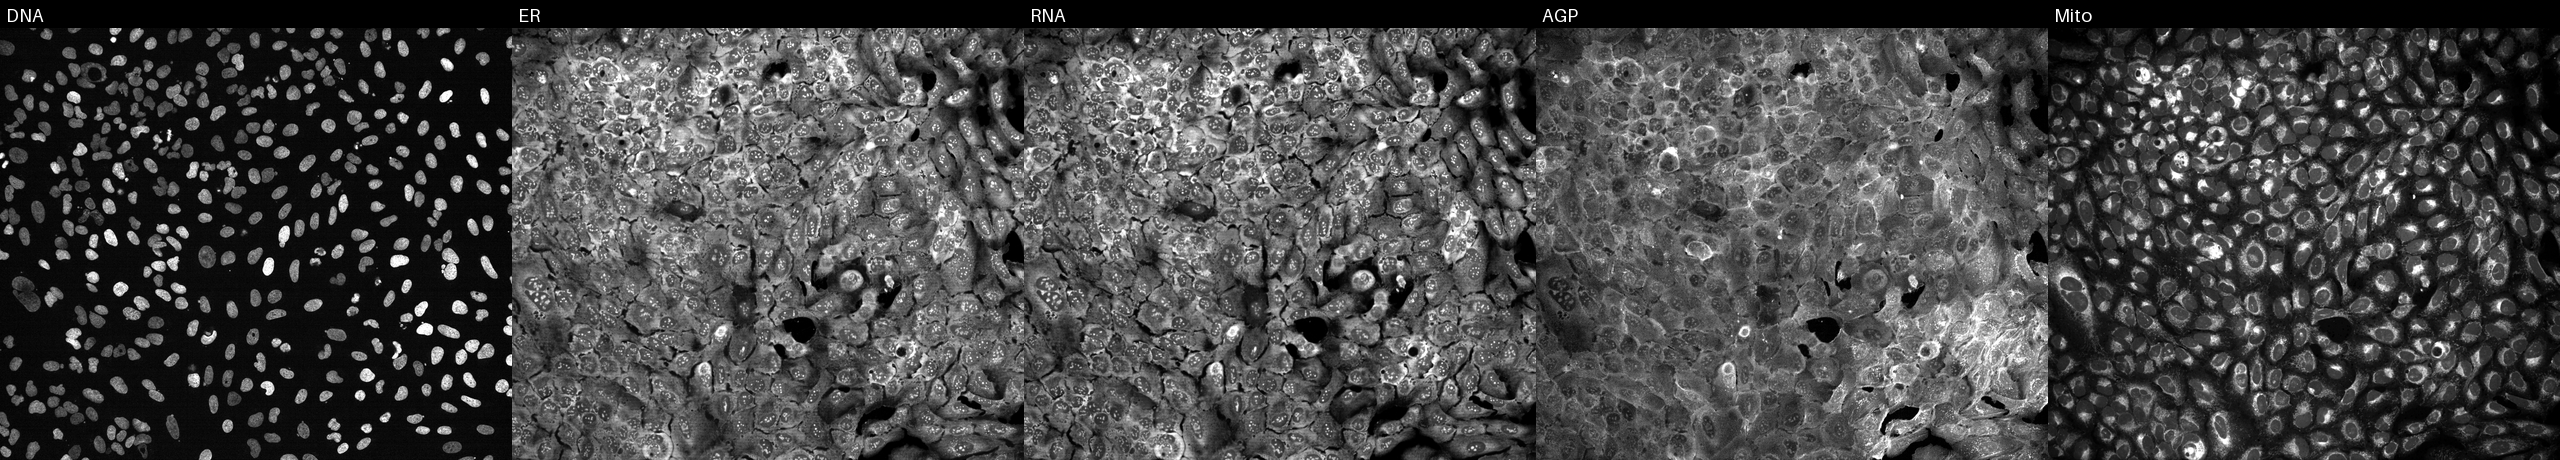
Five-channel Cell Painting image of U2OS cells following CRISPR knockout of SFXN5. From left to right: DNA, ER, RNA, AGP, and Mito.